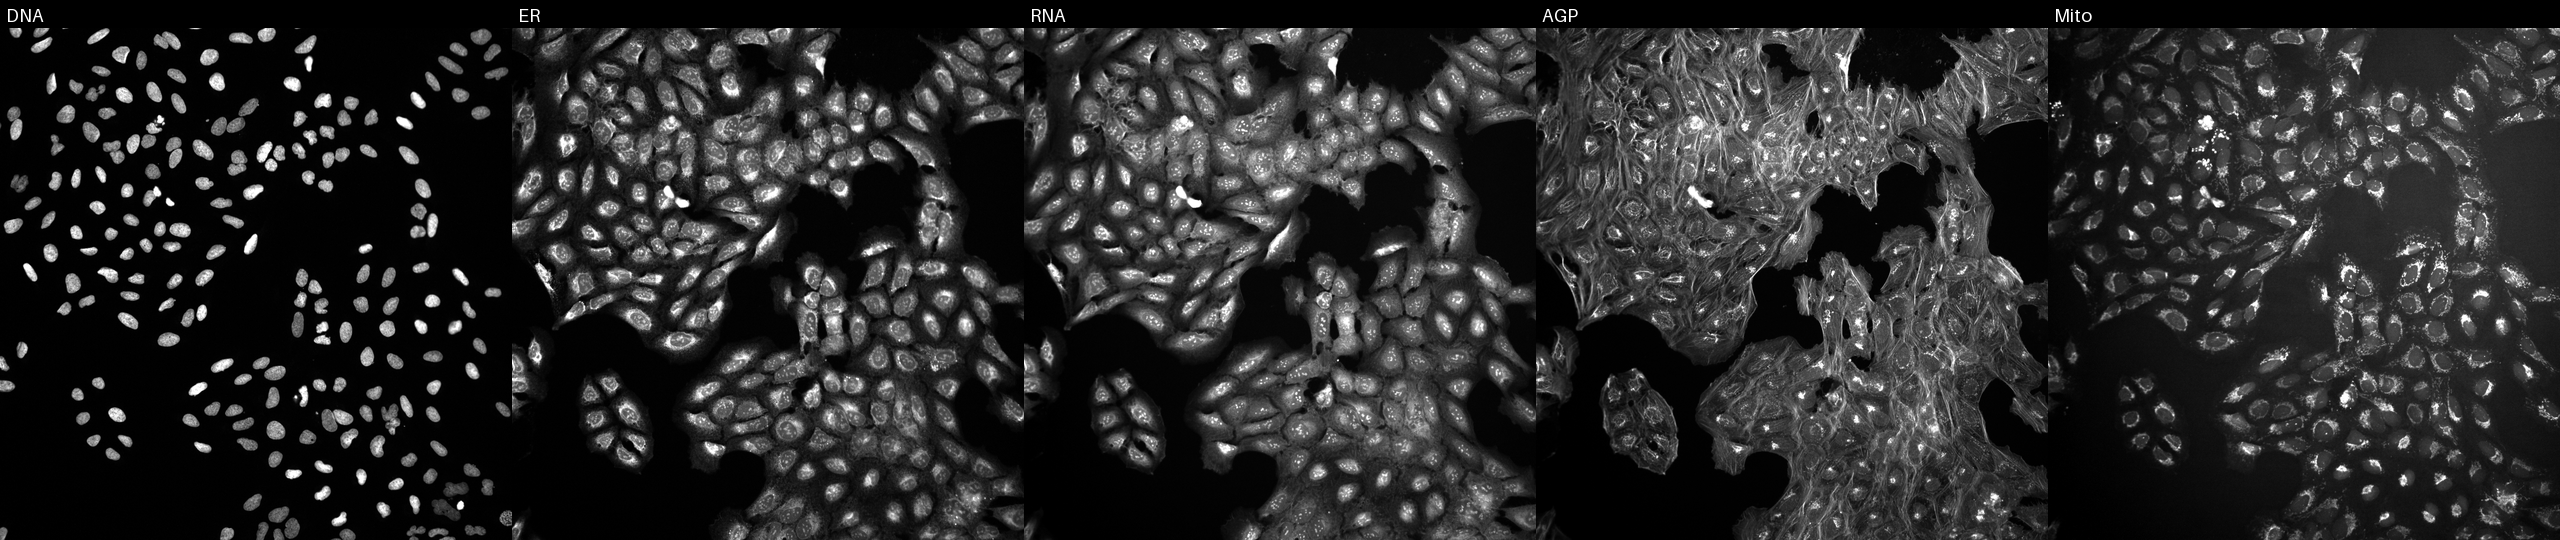
Panels show, left to right, Hoechst 33342, concanavalin A, SYTO 14, phalloidin and WGA, MitoTracker. U2OS osteosarcoma cells untreated (empty-well control) (JUMP id JCP2022_999999). Cell Painting assay, JUMP-CP dataset.